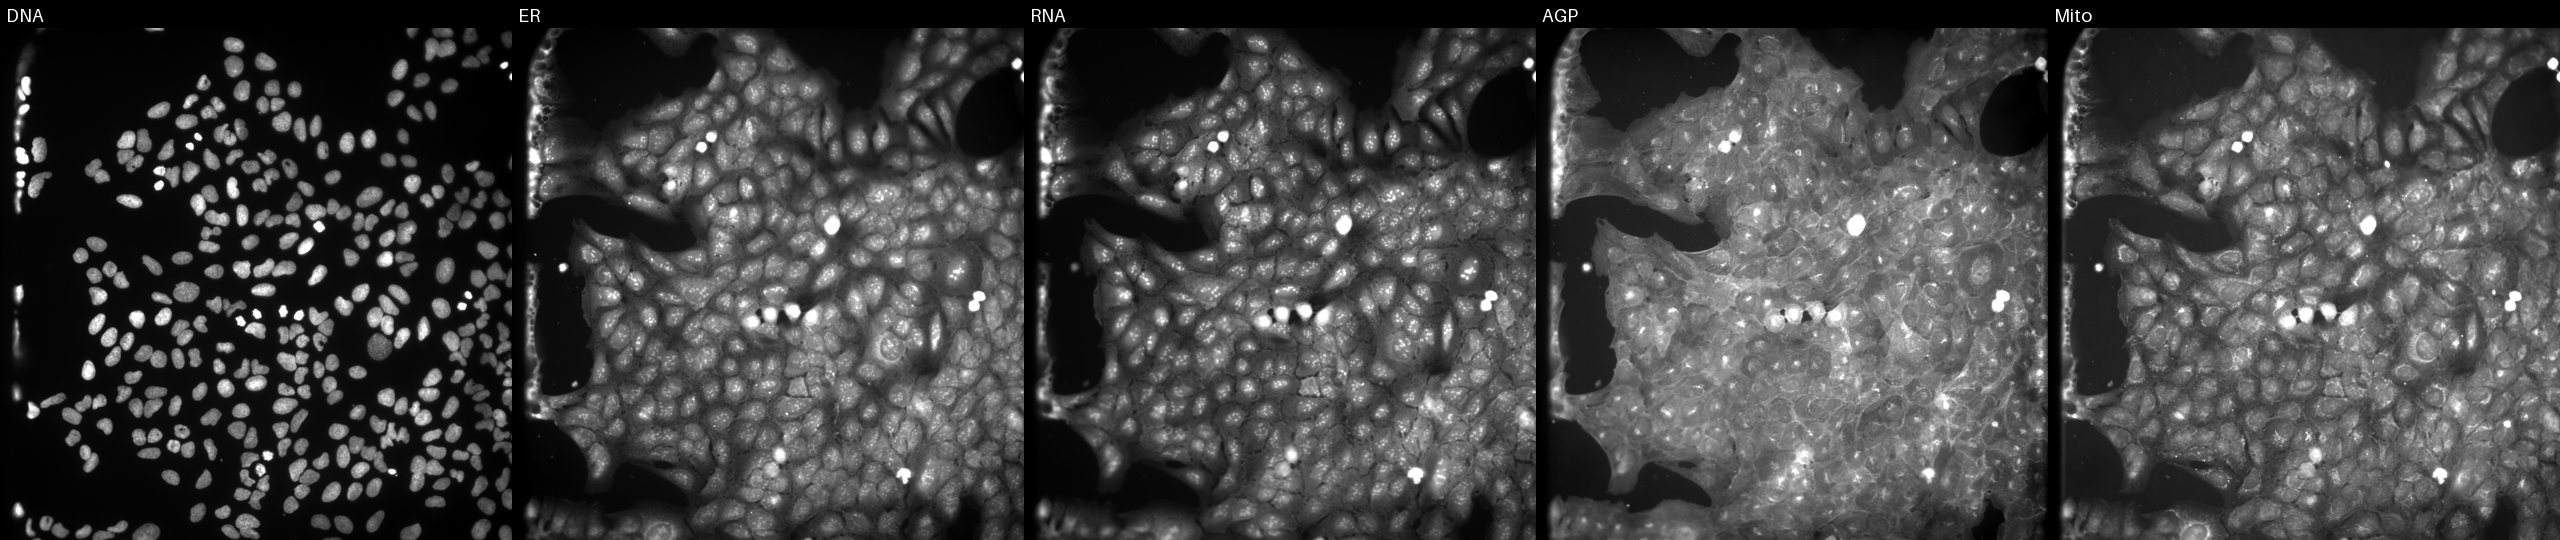
U2OS cells, Cell Painting assay, treated with DMSO vehicle only (negative control) (JUMP id JCP2022_033924). Channels (left→right): DNA, ER, RNA, AGP, and Mito. Each panel is percentile-stretched 16-bit fluorescence.